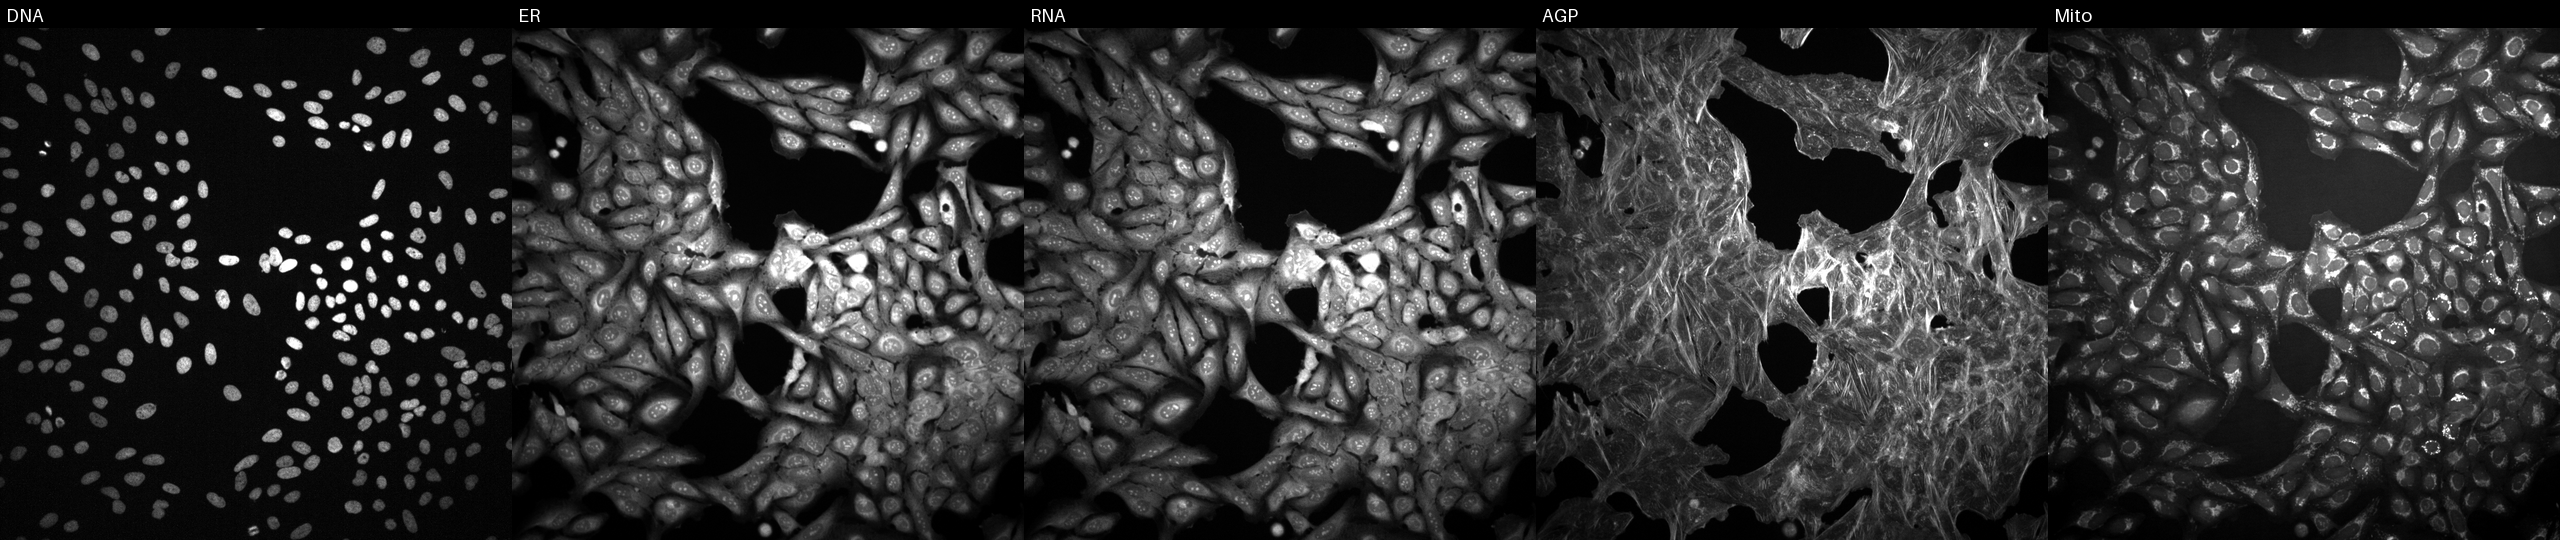
This image strip shows the five Cell Painting channels for a single field of U2OS cells treated with a small-molecule compound (InChIKey NBHPRWLFLUBAIE-UHFFFAOYSA-N) [SMILES: O=C(NCCN1CCC(n2c(=O)[nH]c3cc(Cl)ccc32)CC1)c1ccc(F)cc1] (JUMP id JCP2022_057881). Channels (left→right): DNA, ER, RNA, AGP, and Mito.